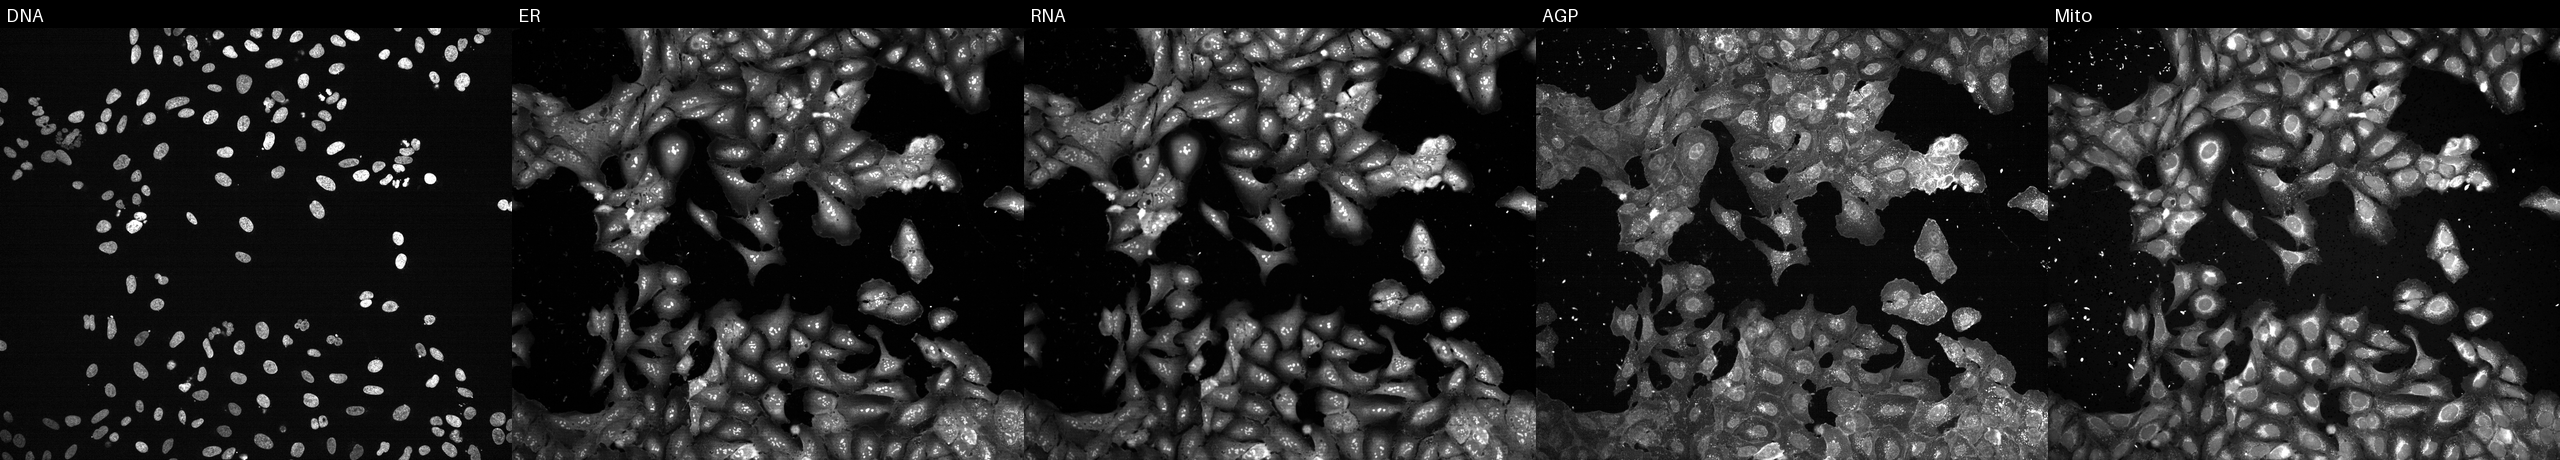
JUMP Cell Painting — CRISPR plate. U2OS cells with SCARB2 knocked out by CRISPR. From left to right: Hoechst 33342, concanavalin A, SYTO 14, phalloidin and WGA, MitoTracker.